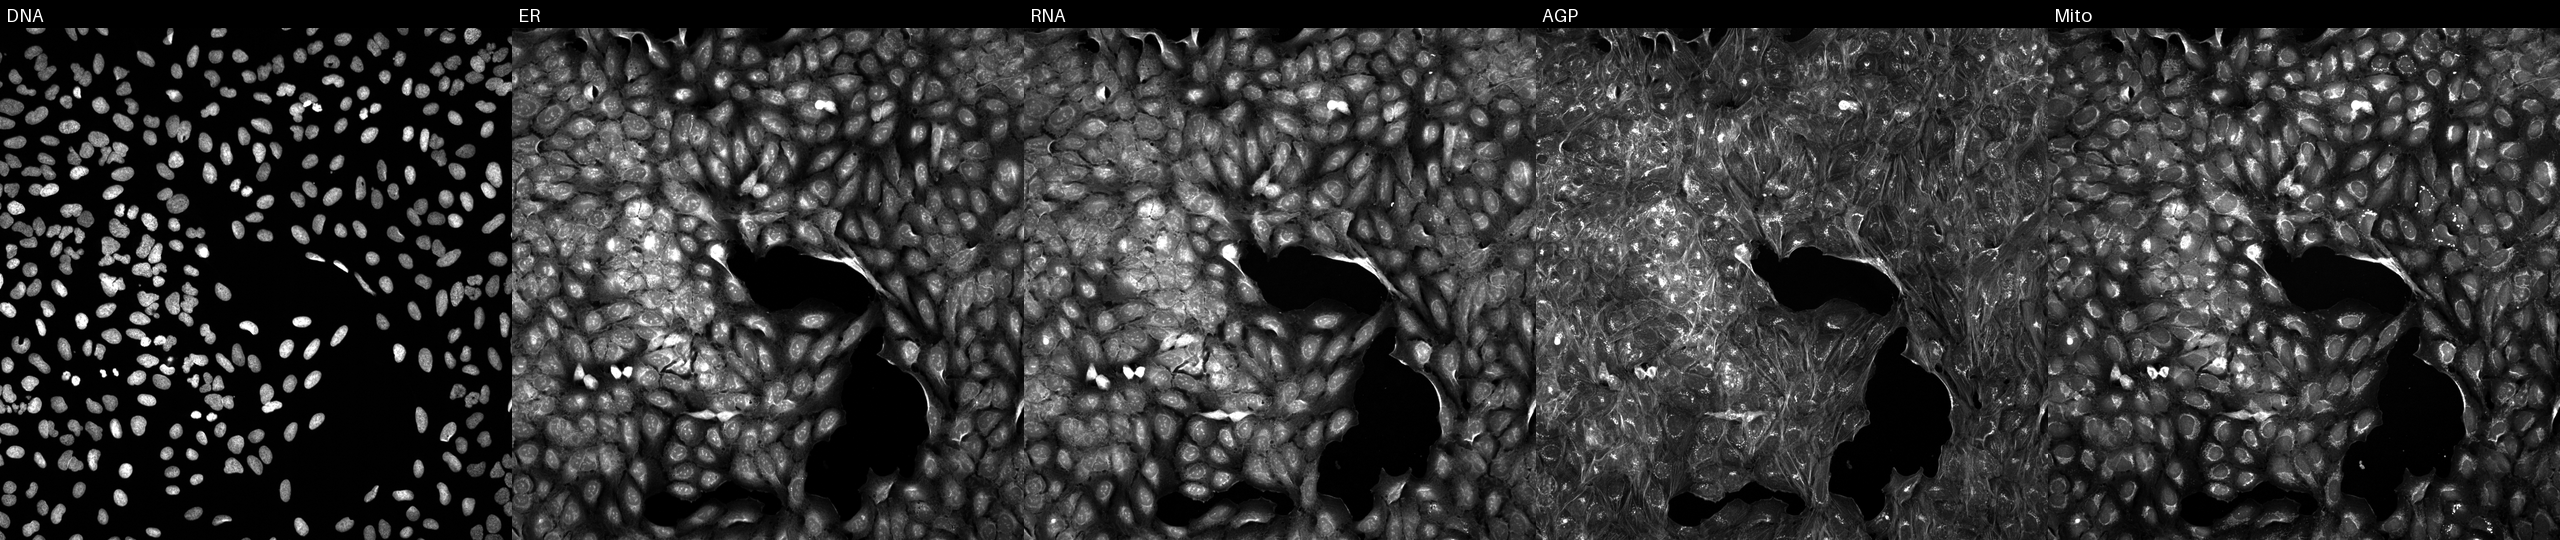
High-content fluorescence microscopy (Cell Painting). Cell line: U2OS. Perturbation: perturbed with a small-molecule compound (InChIKey JMGVAGGNQBPZCG-UHFFFAOYSA-N). From left to right: DNA, ER, RNA, AGP, and Mito. Source 5, plate APTJUM106, well I08.